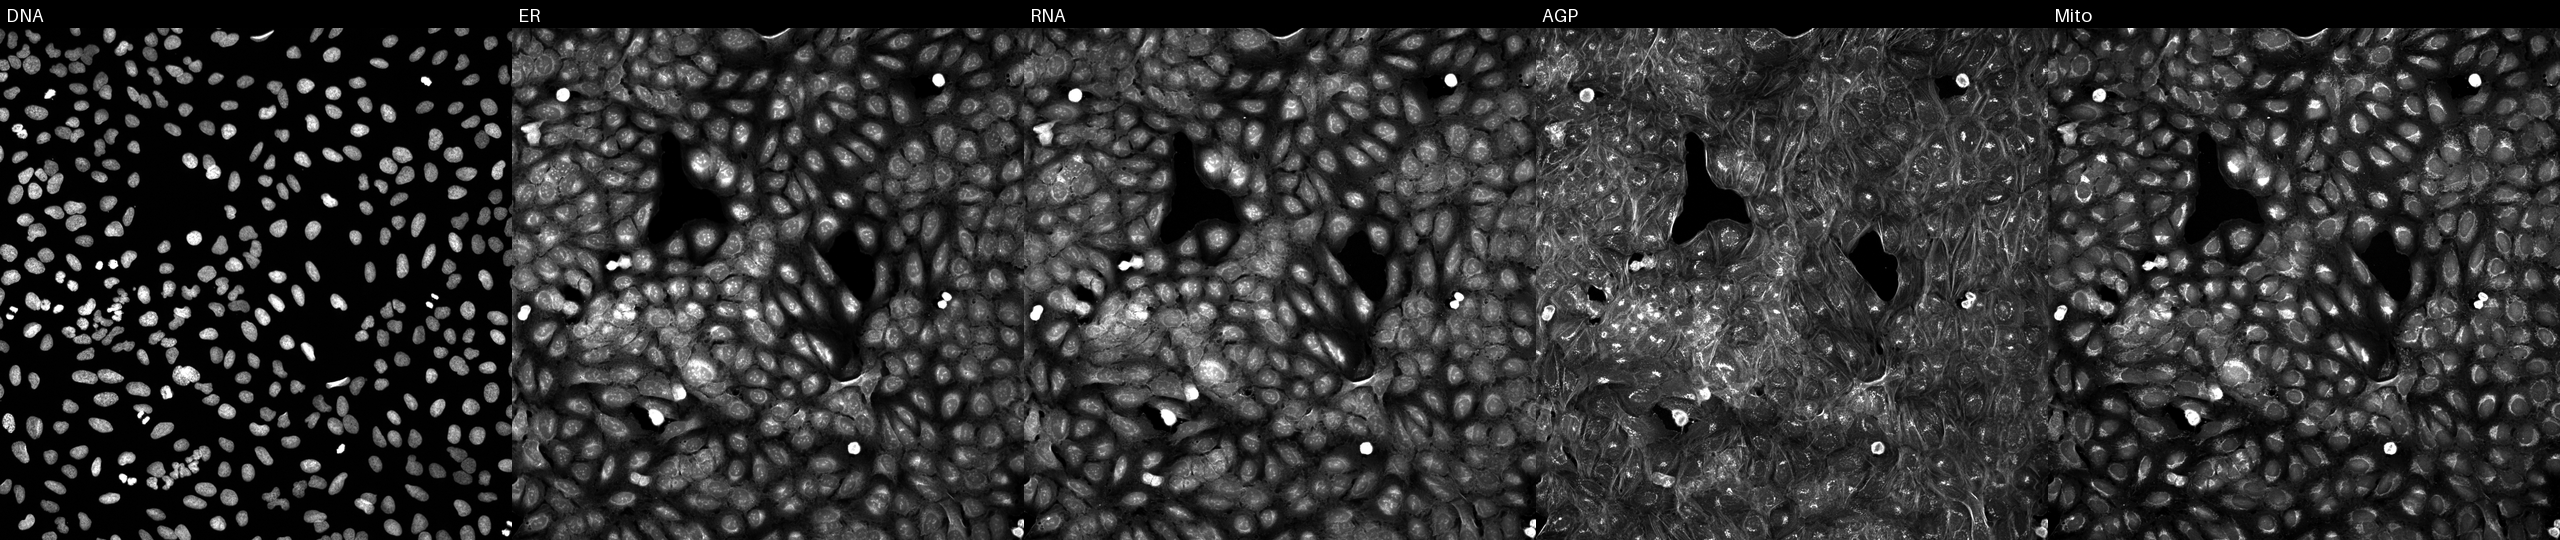
JUMP Cell Painting — COMPOUND plate. U2OS cells perturbed with a small-molecule compound (InChIKey RRTKMNLPIJJISG-UHFFFAOYSA-N). Panels show, left to right, DNA, ER, RNA, AGP, and Mito.